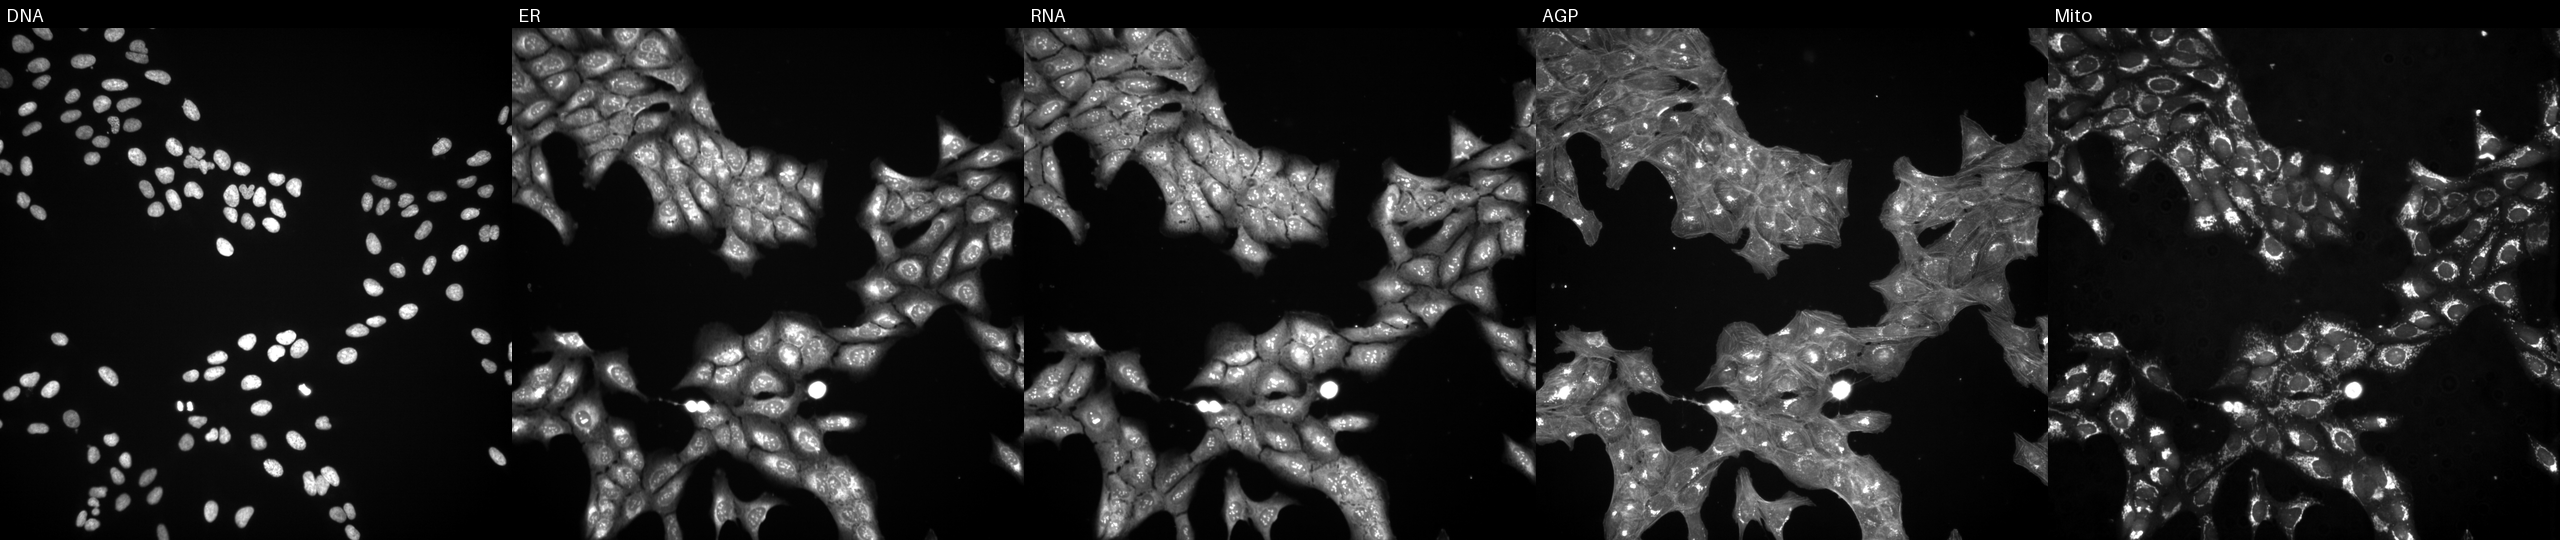
U2OS cells, Cell Painting assay, treated with DMSO vehicle only (negative control). Panels show, left to right, DNA, ER, RNA, AGP, and Mito. Each panel is percentile-stretched 16-bit fluorescence.